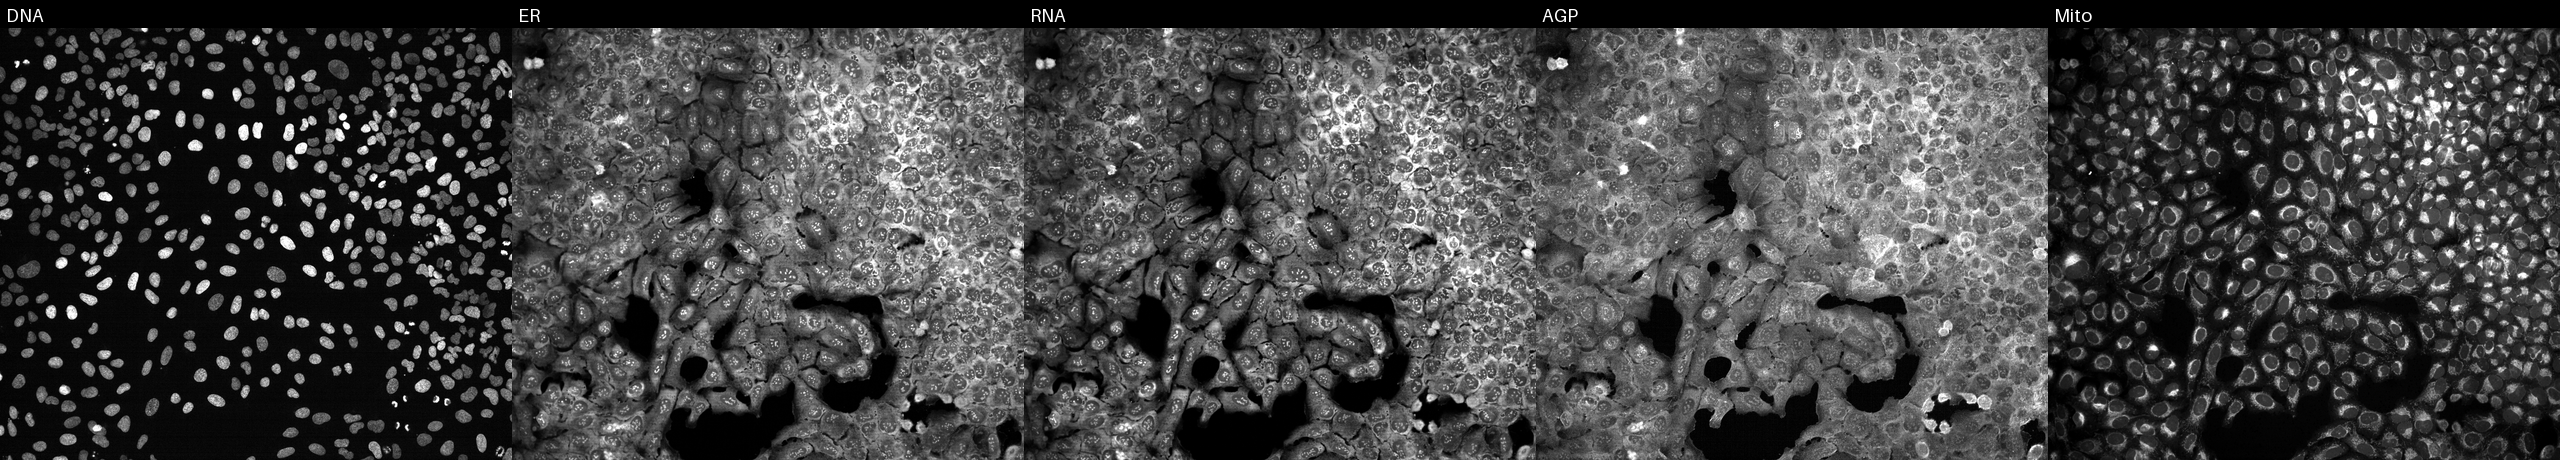
Five-channel Cell Painting image of U2OS cells with LPGAT1 knocked out by CRISPR. The five panels, left to right, show DNA, ER, RNA, AGP, and Mito. Source 13, plate CP-CC9-R3-02, well M08.